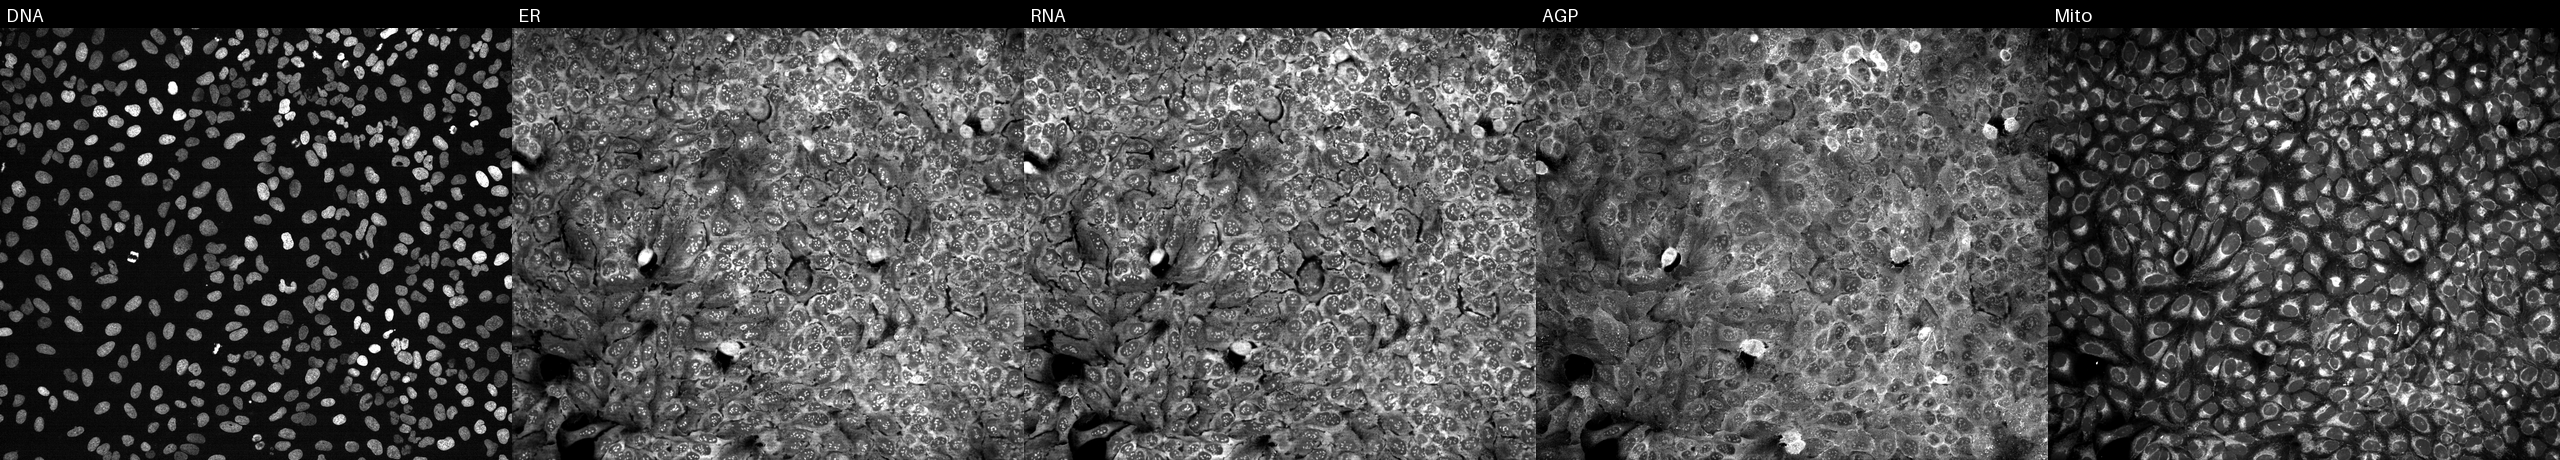
The five panels, left to right, show Hoechst 33342, concanavalin A, SYTO 14, phalloidin and WGA, MitoTracker. U2OS osteosarcoma cells with ARSG knocked out by CRISPR (JUMP id JCP2022_800603). Cell Painting assay, JUMP-CP dataset.